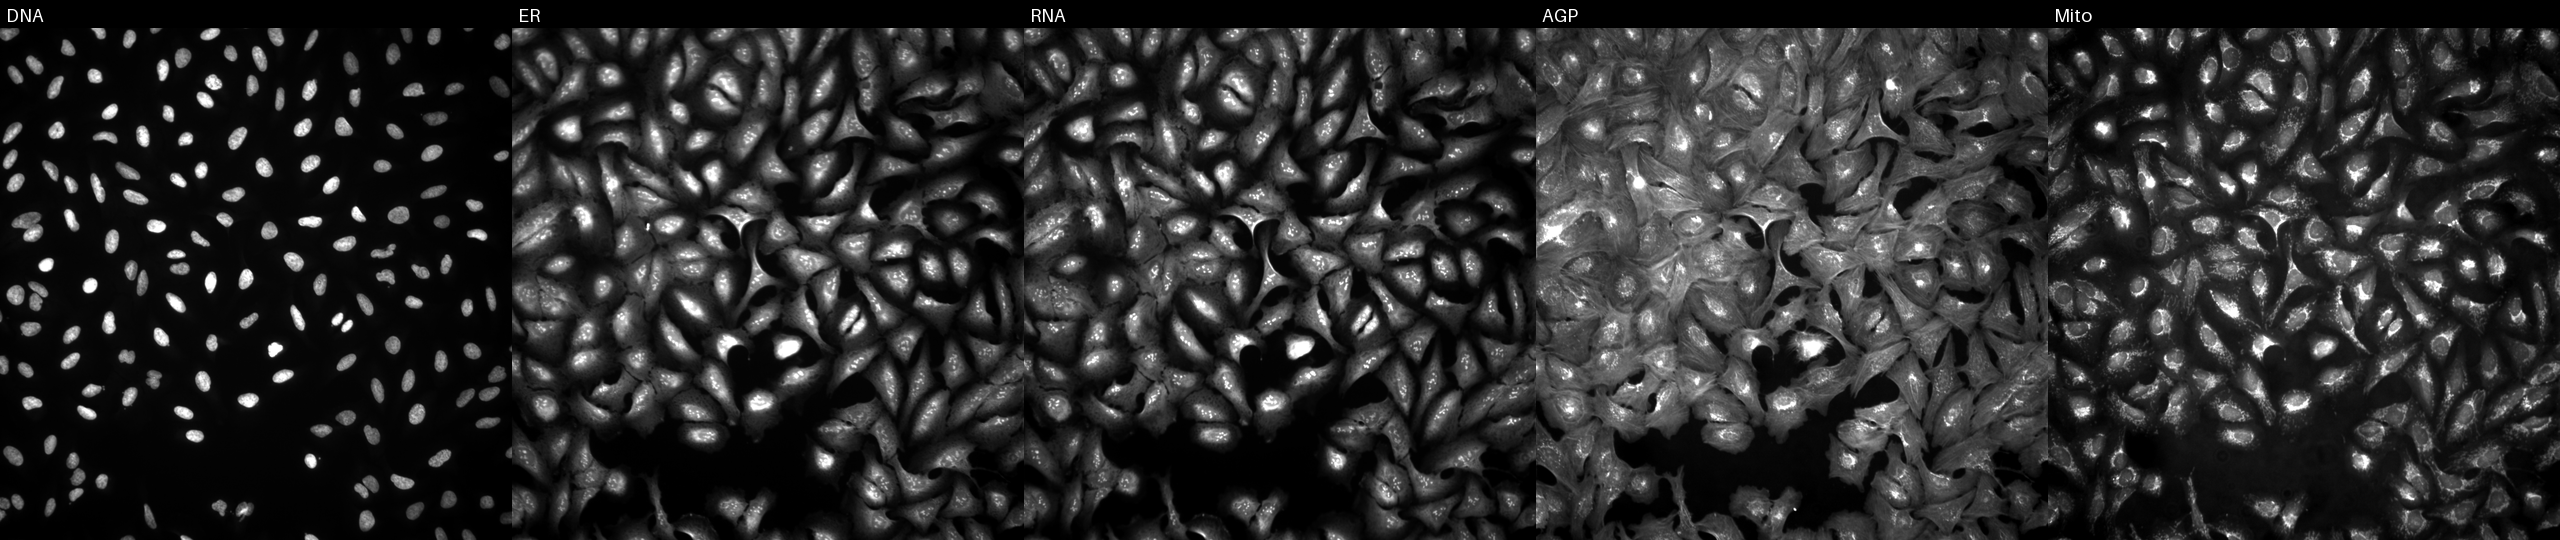
U2OS cells, Cell Painting assay, overexpressing ANP32A-IT1 via ORF transduction (JUMP id JCP2022_909807). From left to right: DNA, ER, RNA, AGP, and Mito. Each panel is percentile-stretched 16-bit fluorescence. Source 4, plate BR00124784, well B05.